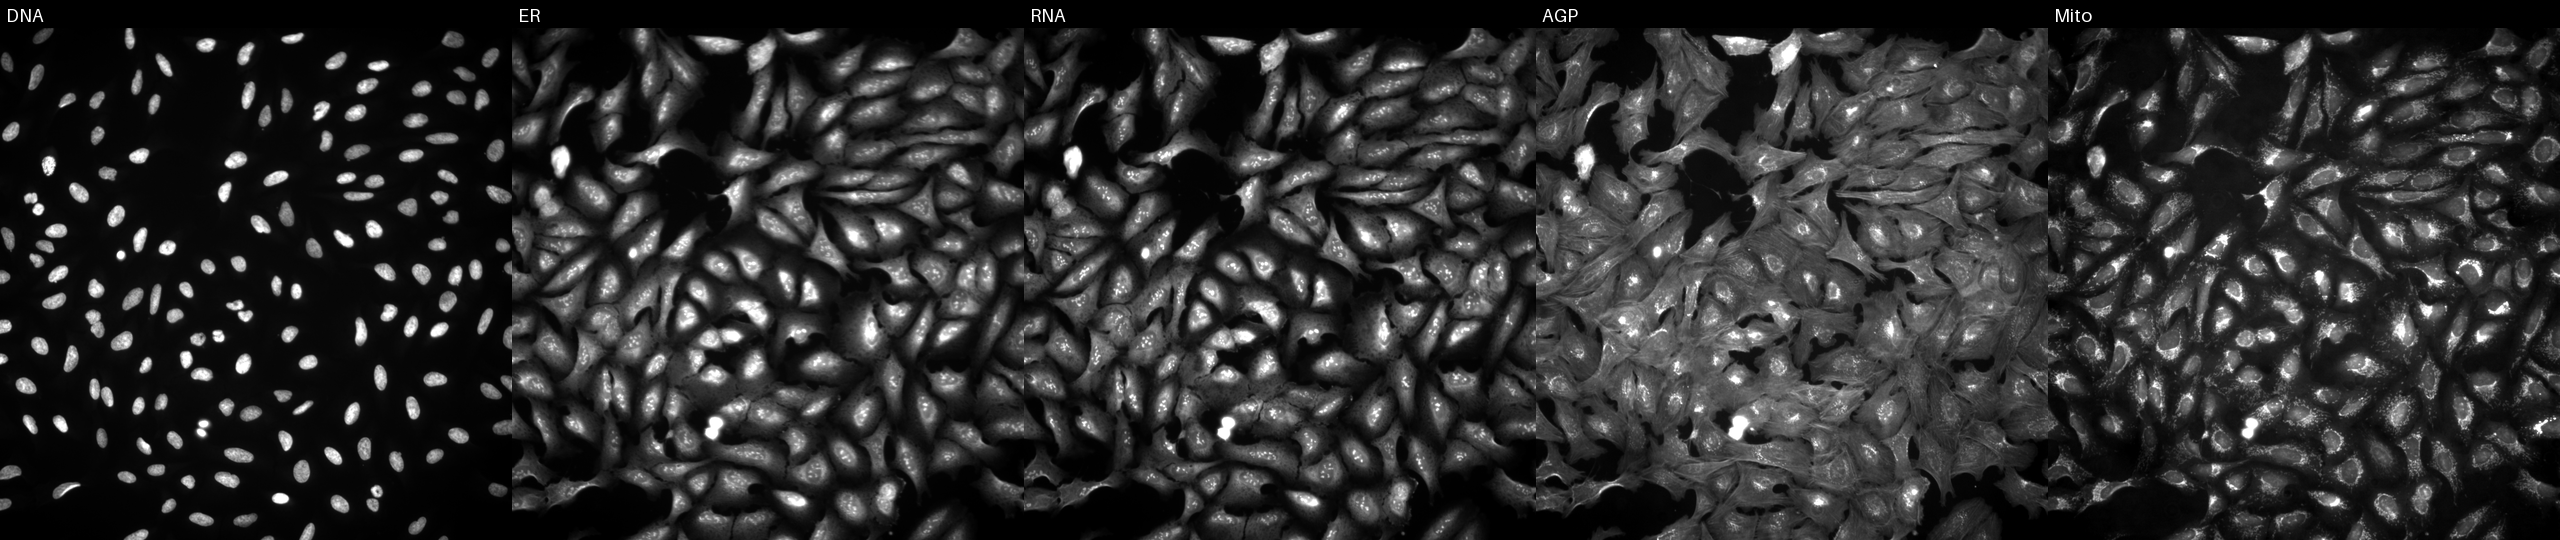
Panels show, left to right, Hoechst 33342, concanavalin A, SYTO 14, phalloidin and WGA, MitoTracker. U2OS osteosarcoma cells with LENEP overexpressed (ORF). Cell Painting assay, JUMP-CP dataset.